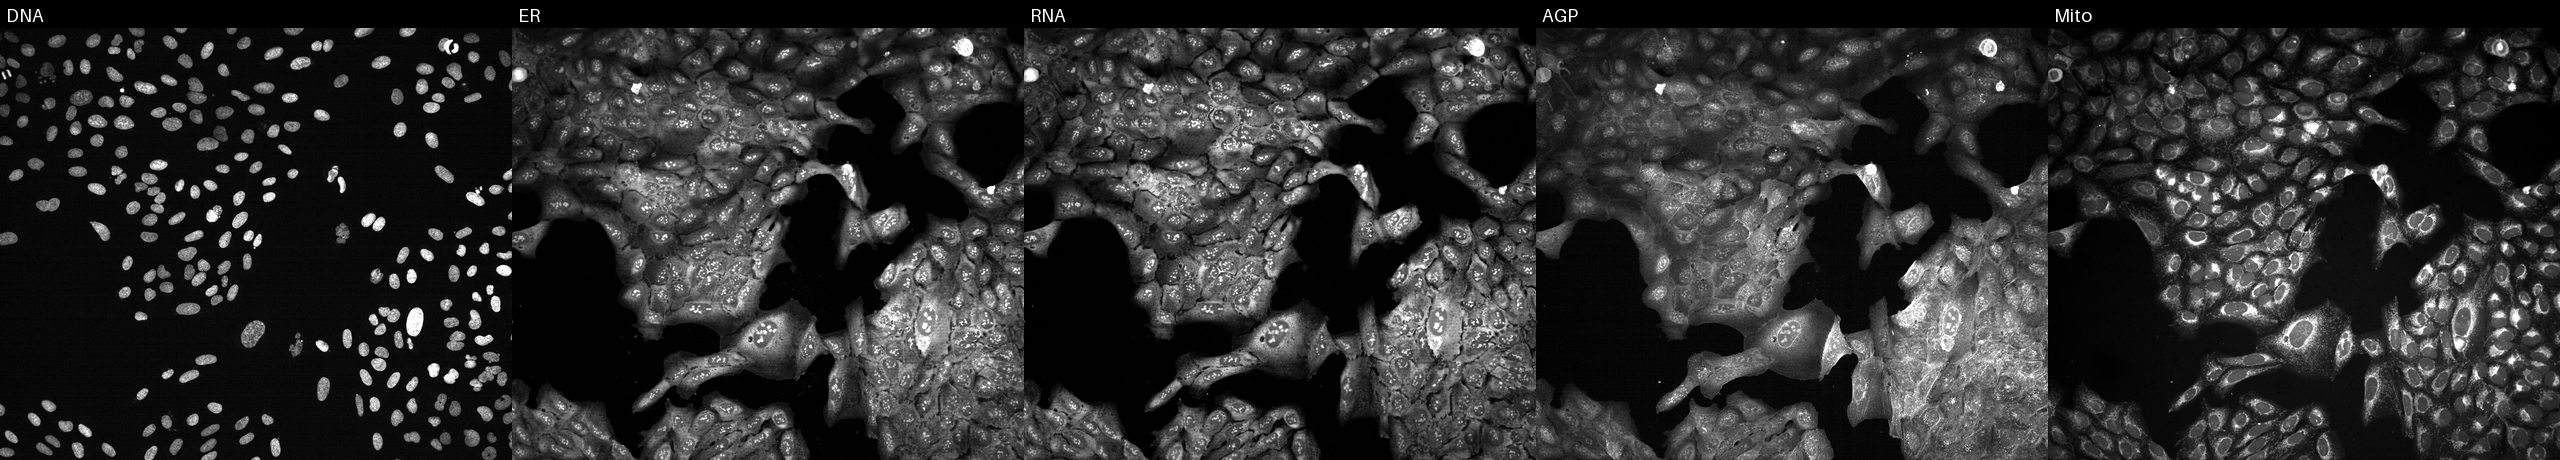
This image strip shows the five Cell Painting channels for a single field of U2OS cells CRISPR-edited to disrupt KARS. The five panels, left to right, show Hoechst 33342, concanavalin A, SYTO 14, phalloidin and WGA, MitoTracker.